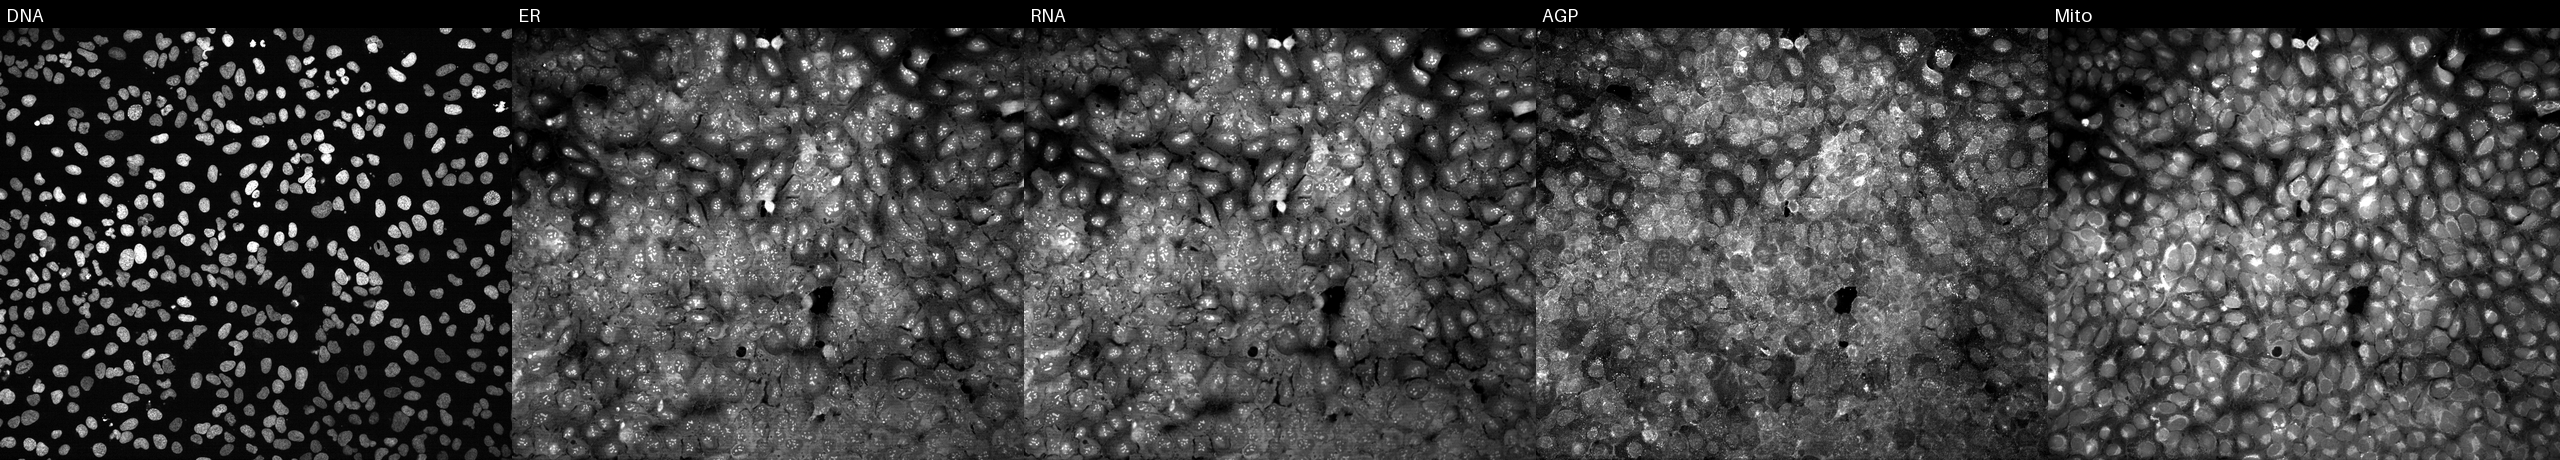
This image strip shows the five Cell Painting channels for a single field of U2OS cells CRISPR-edited to disrupt NGFR. The five panels, left to right, show DNA, ER, RNA, AGP, and Mito.